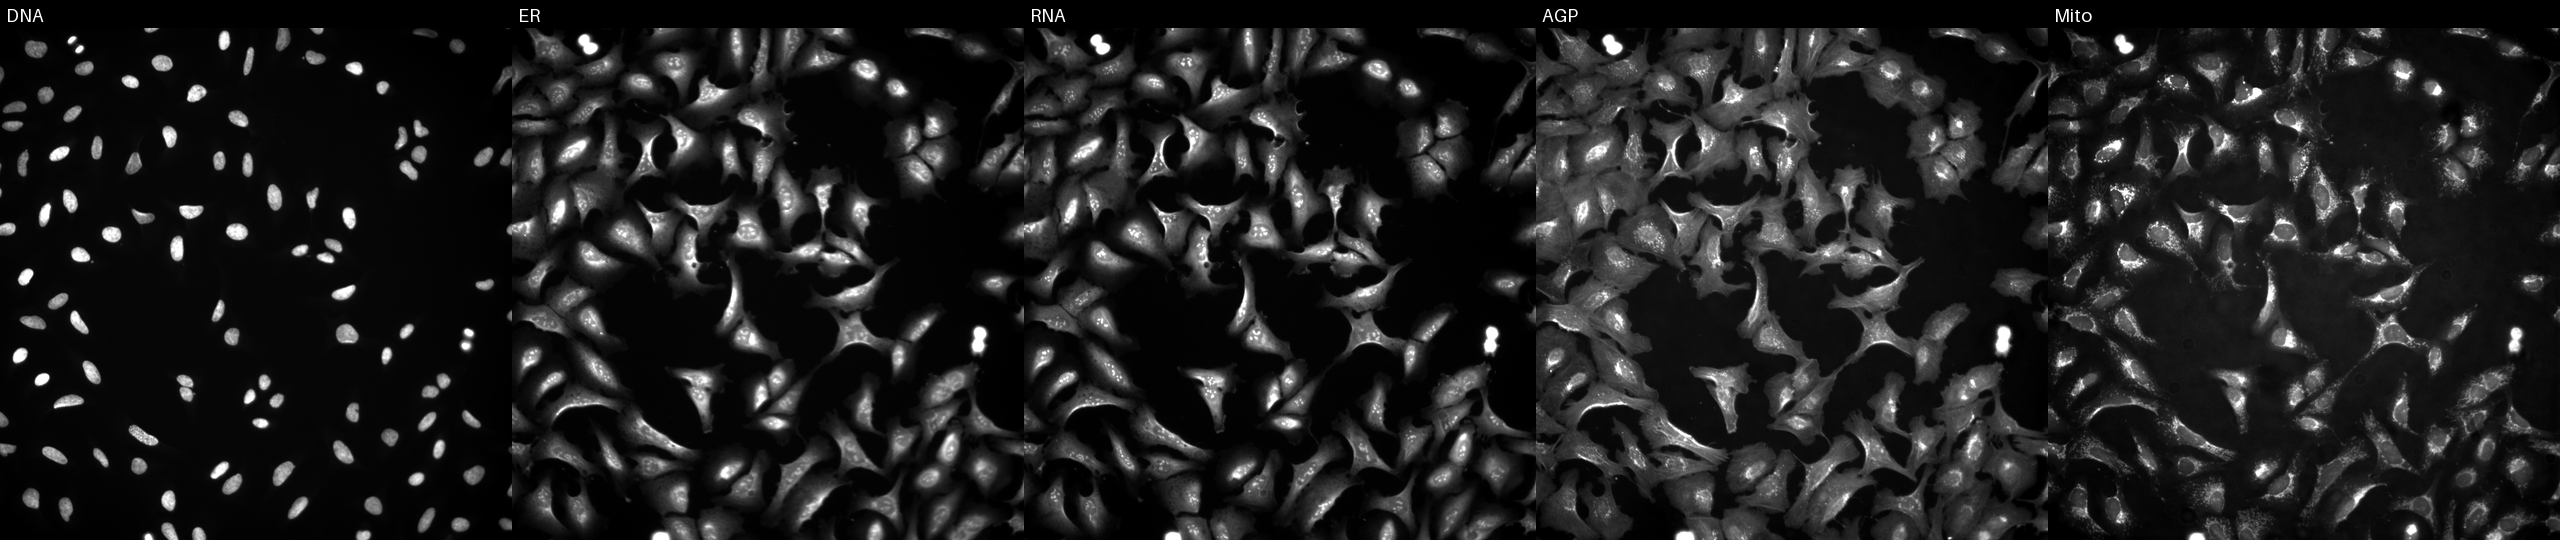
From left to right: DNA, ER, RNA, AGP, and Mito. U2OS osteosarcoma cells with AKT2 overexpressed (ORF) (JUMP id JCP2022_909950). Cell Painting assay, JUMP-CP dataset.